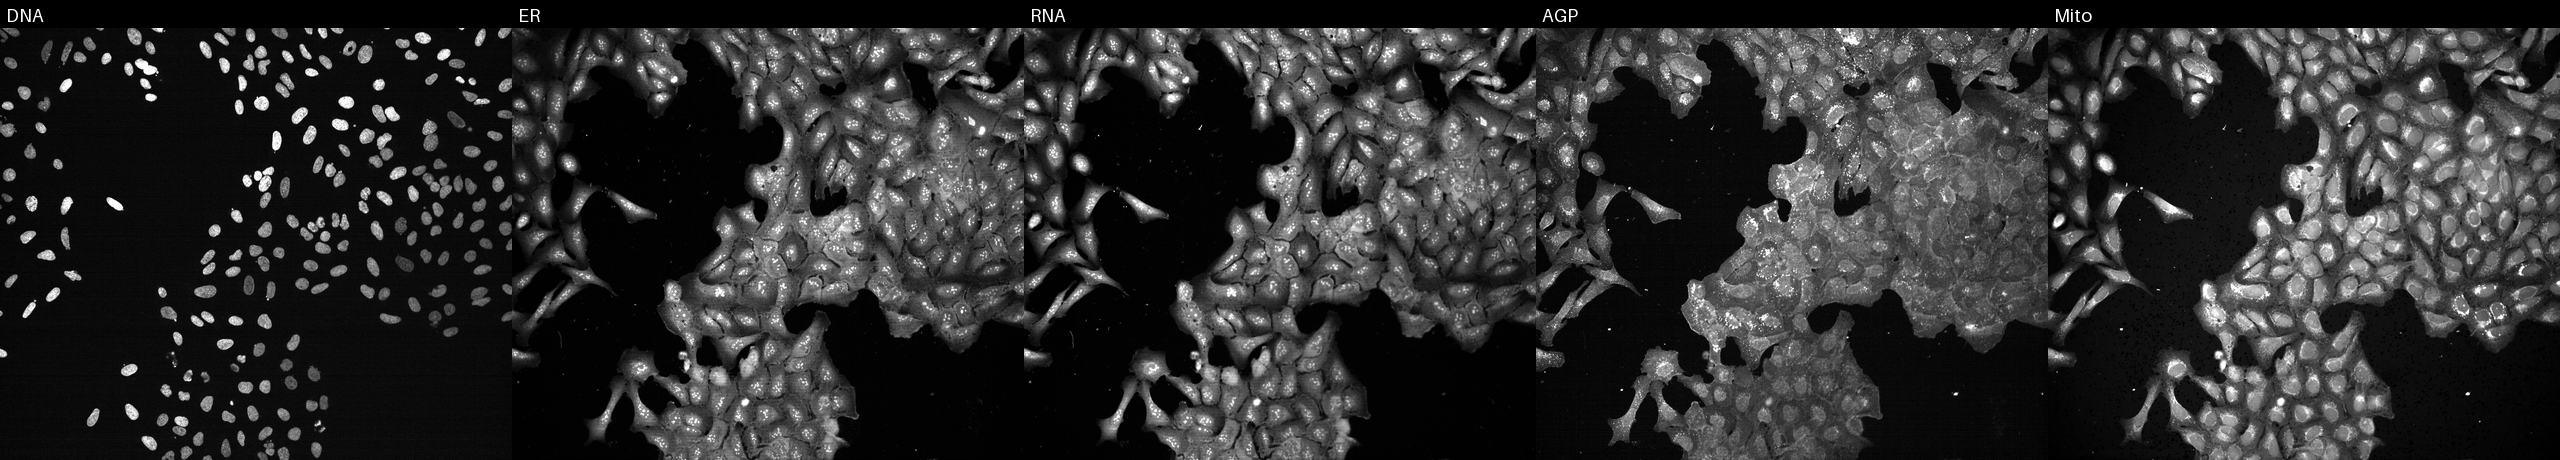
This image strip shows the five Cell Painting channels for a single field of U2OS cells with FCRL2 knocked out by CRISPR. From left to right: DNA (nuclei); ER (endoplasmic reticulum); RNA (nucleoli and cytoplasmic RNA); AGP (actin cytoskeleton, Golgi, and plasma membrane); Mito (mitochondria).